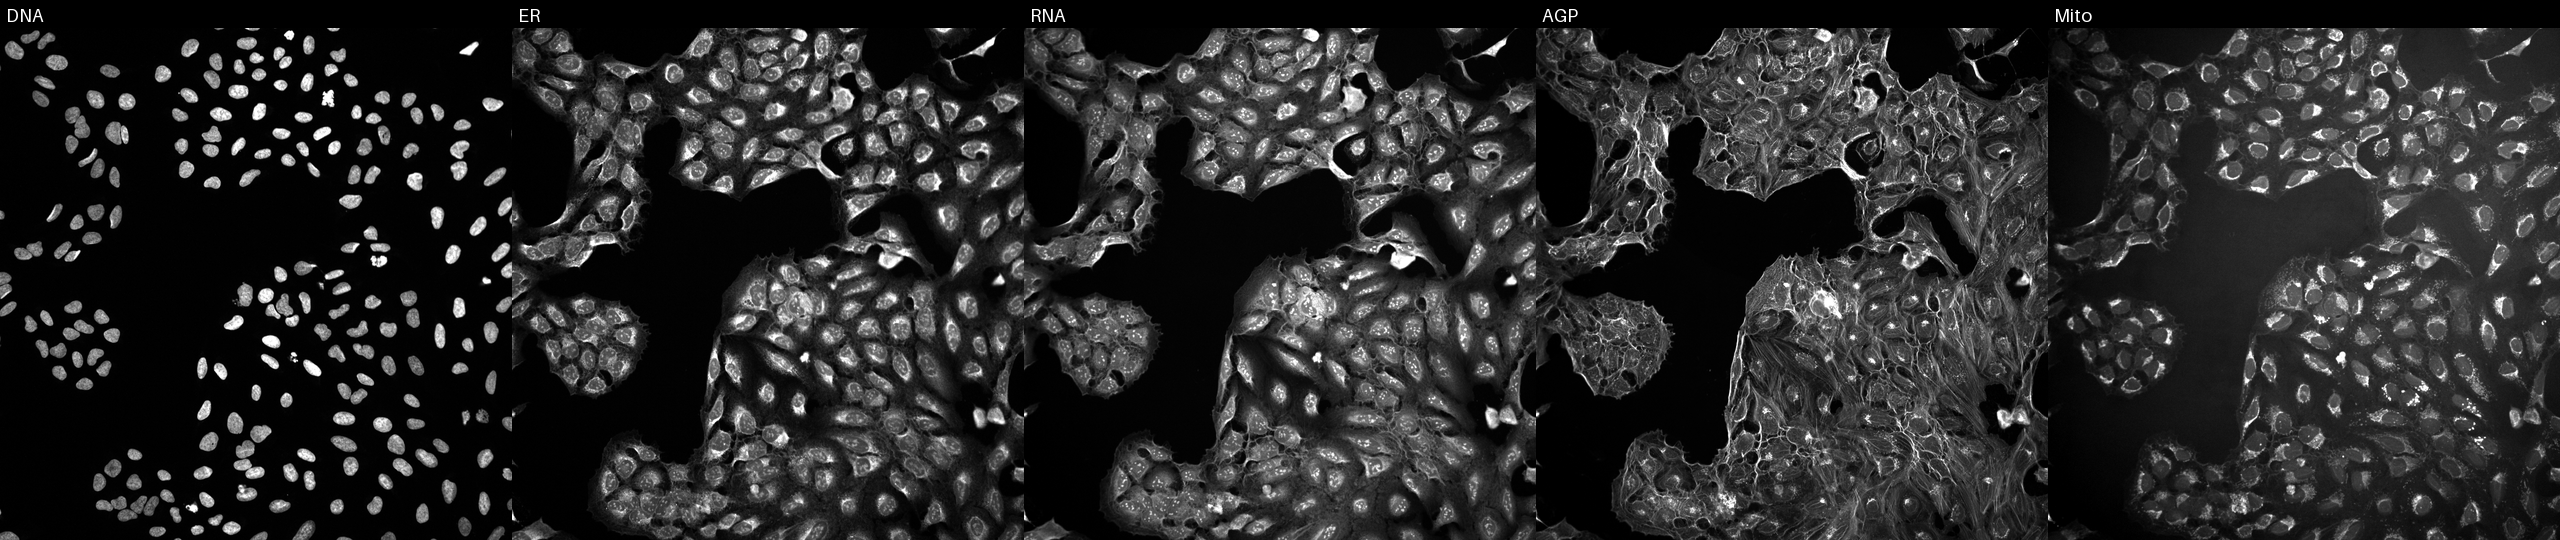
Panels show, left to right, DNA, ER, RNA, AGP, and Mito. U2OS osteosarcoma cells untreated (empty-well control). Cell Painting assay, JUMP-CP dataset. Source 10, plate Dest210531-152324, well P14.